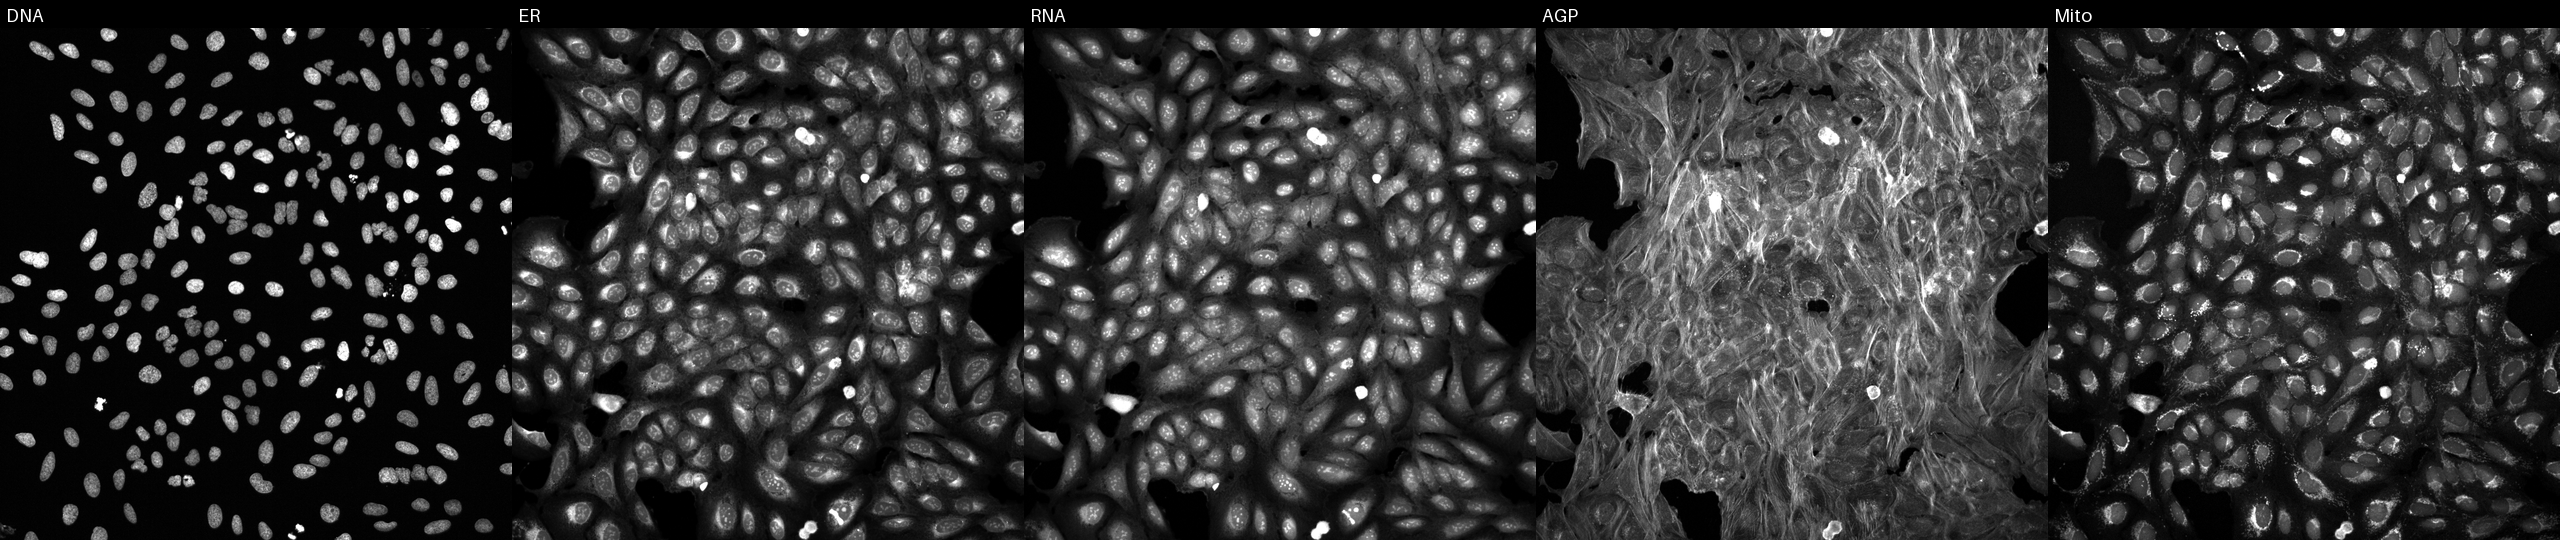
Five-channel Cell Painting image of U2OS cells exposed to a small-molecule compound (InChIKey HBUBKKRHXORPQB-UHFFFAOYSA-N). From left to right: Hoechst 33342, concanavalin A, SYTO 14, phalloidin and WGA, MitoTracker.